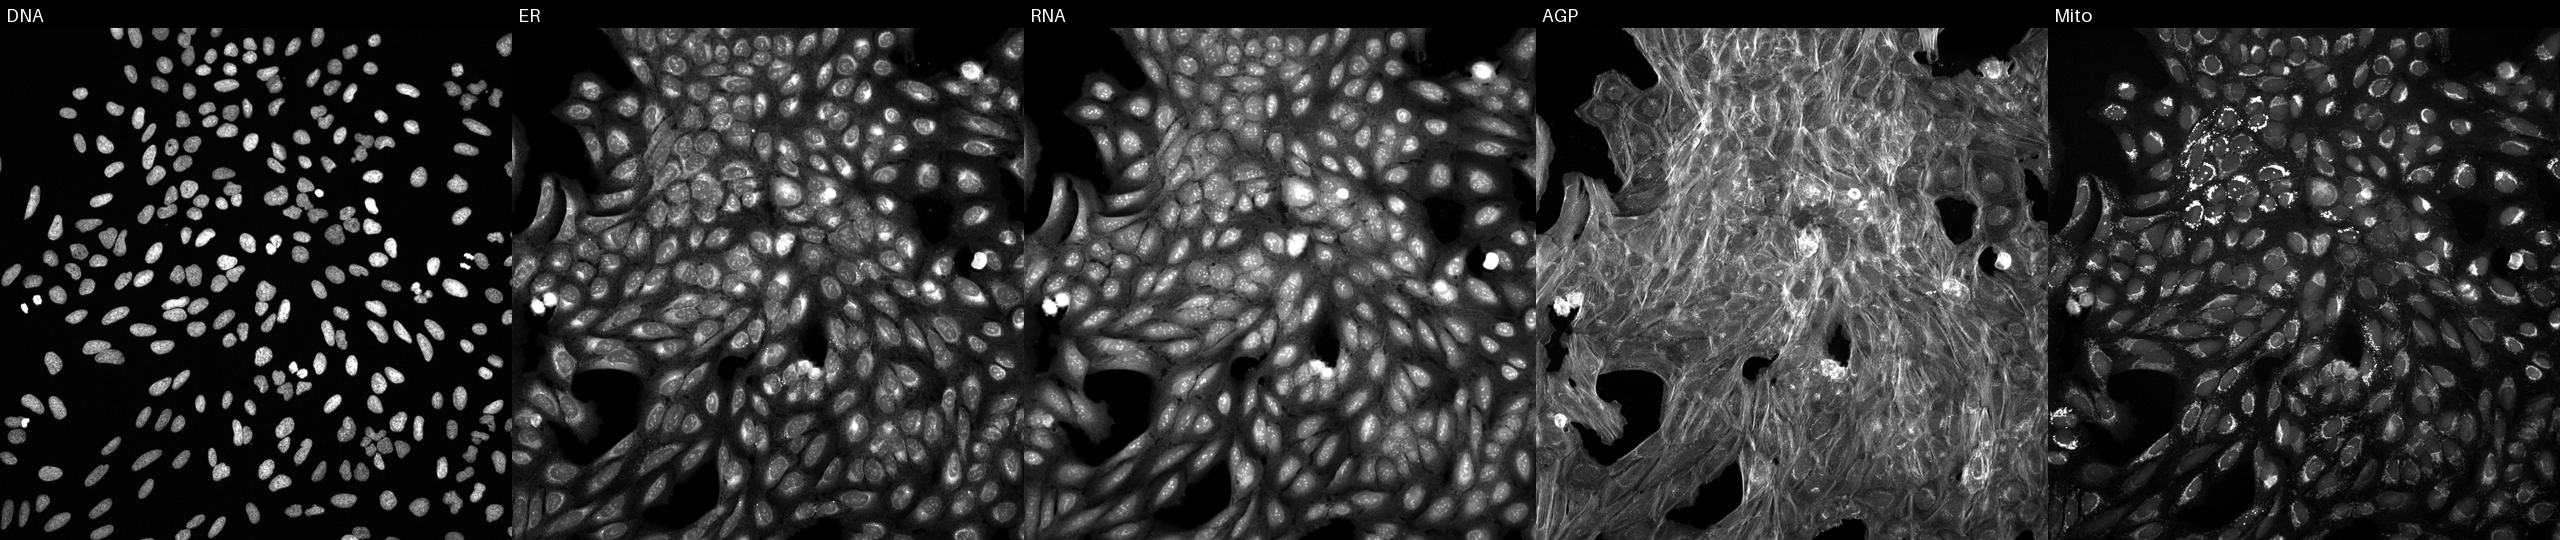
Five-channel Cell Painting image of U2OS cells exposed to a small-molecule compound (InChIKey XFGZPIWMOUXRRG-UHFFFAOYSA-N) (JUMP id JCP2022_103283). From left to right: DNA (nuclei); ER (endoplasmic reticulum); RNA (nucleoli and cytoplasmic RNA); AGP (actin cytoskeleton, Golgi, and plasma membrane); Mito (mitochondria).